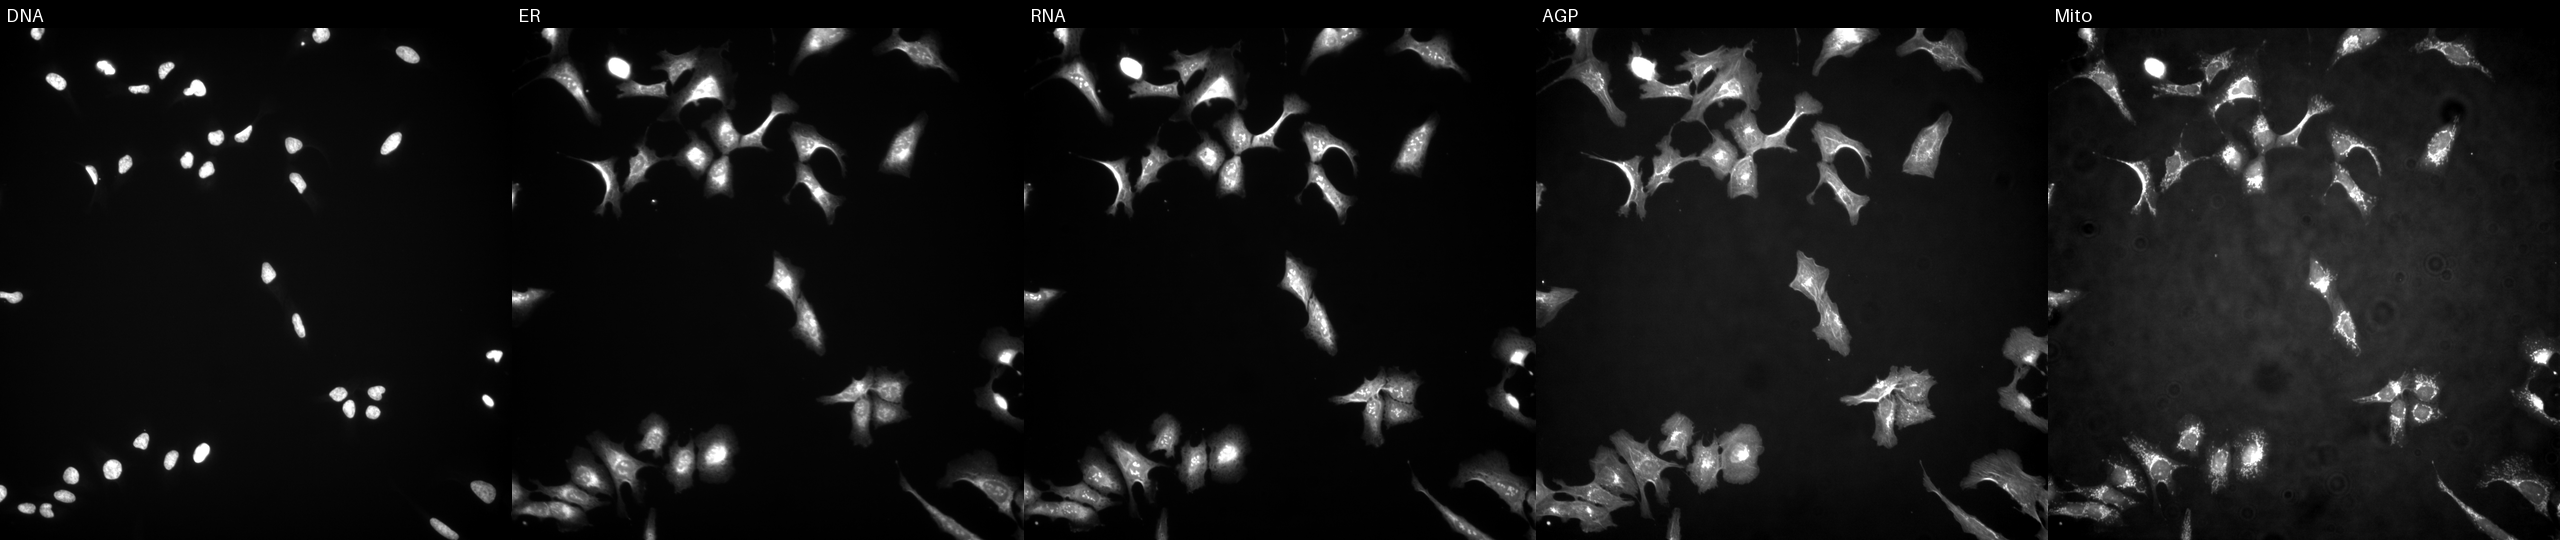
The five panels, left to right, show DNA, ER, RNA, AGP, and Mito. U2OS osteosarcoma cells transduced with an ORF construct for MAGEC2. Cell Painting assay, JUMP-CP dataset.